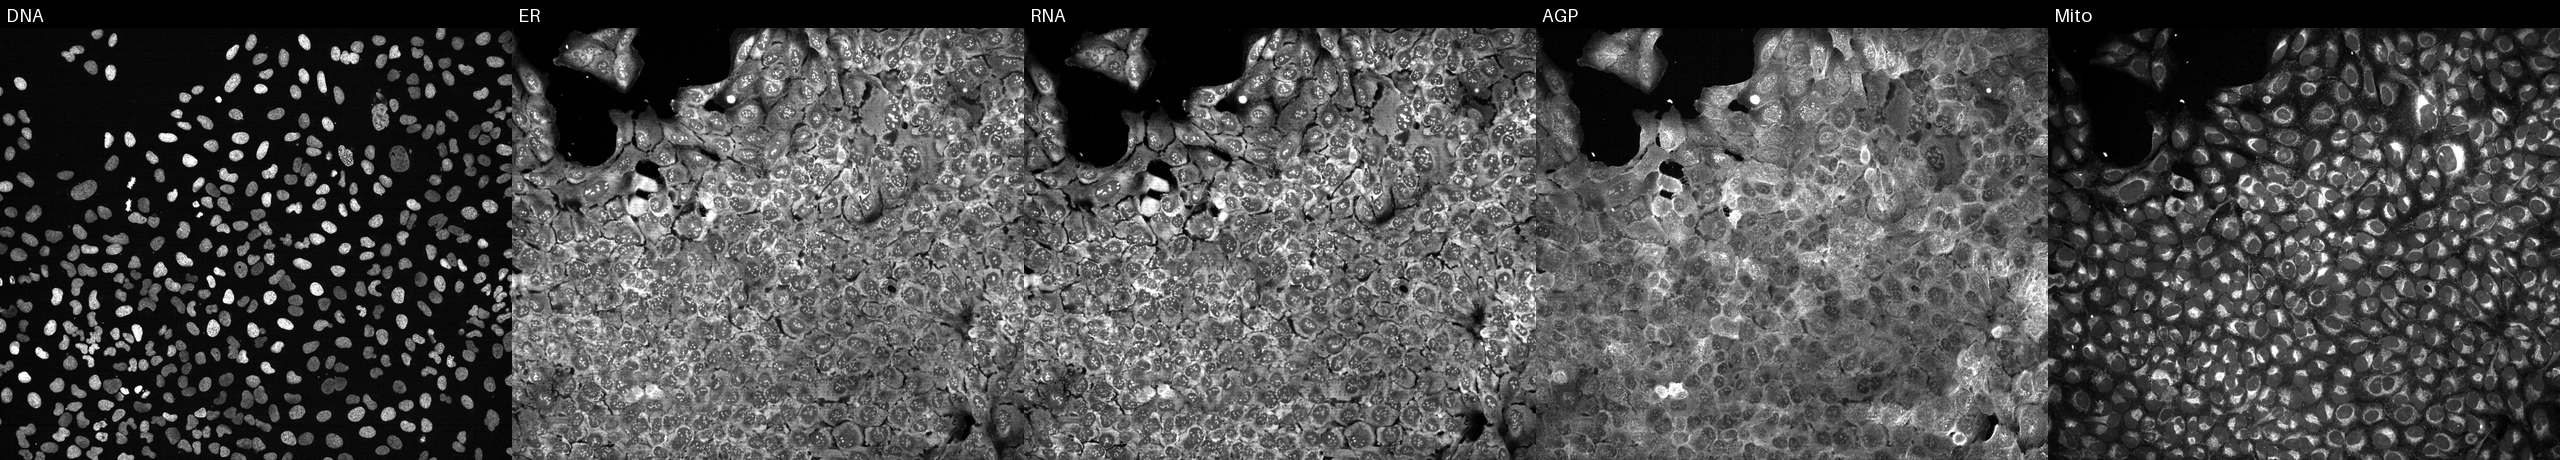
High-content fluorescence microscopy (Cell Painting). Cell line: U2OS. Perturbation: with MPP6 knocked out by CRISPR. The five panels, left to right, show DNA, ER, RNA, AGP, and Mito.